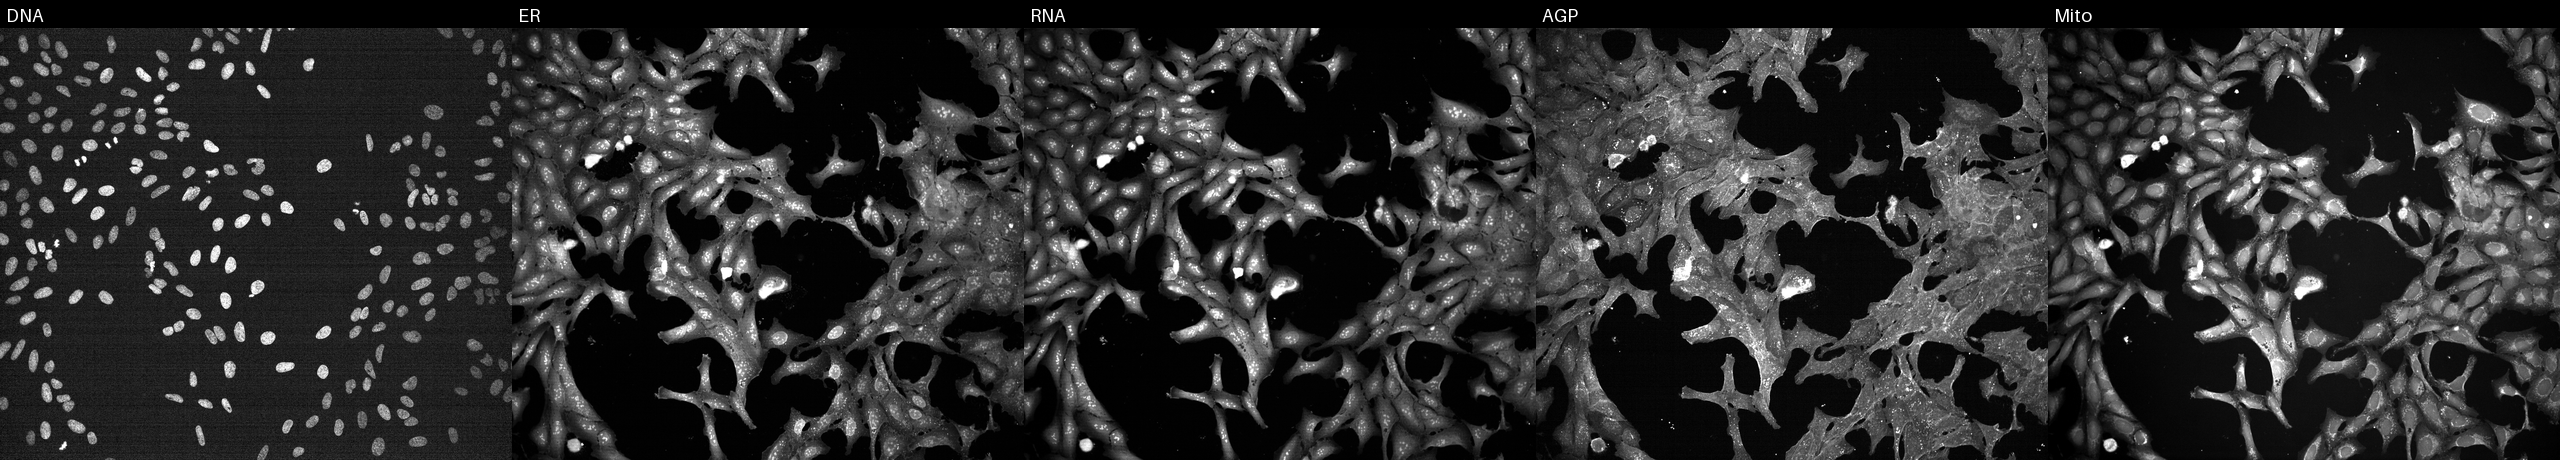
Five-channel Cell Painting image of U2OS cells treated with a small-molecule compound (InChIKey XFILPEOLDIKJHX-UHFFFAOYSA-N) [SMILES: CNC(=O)C(Cc1ccccc1)NC(=O)C(CC(C)C)C(CSc1cccs1)C(O)=NO] (JUMP id JCP2022_103291). From left to right: Hoechst 33342, concanavalin A, SYTO 14, phalloidin and WGA, MitoTracker.